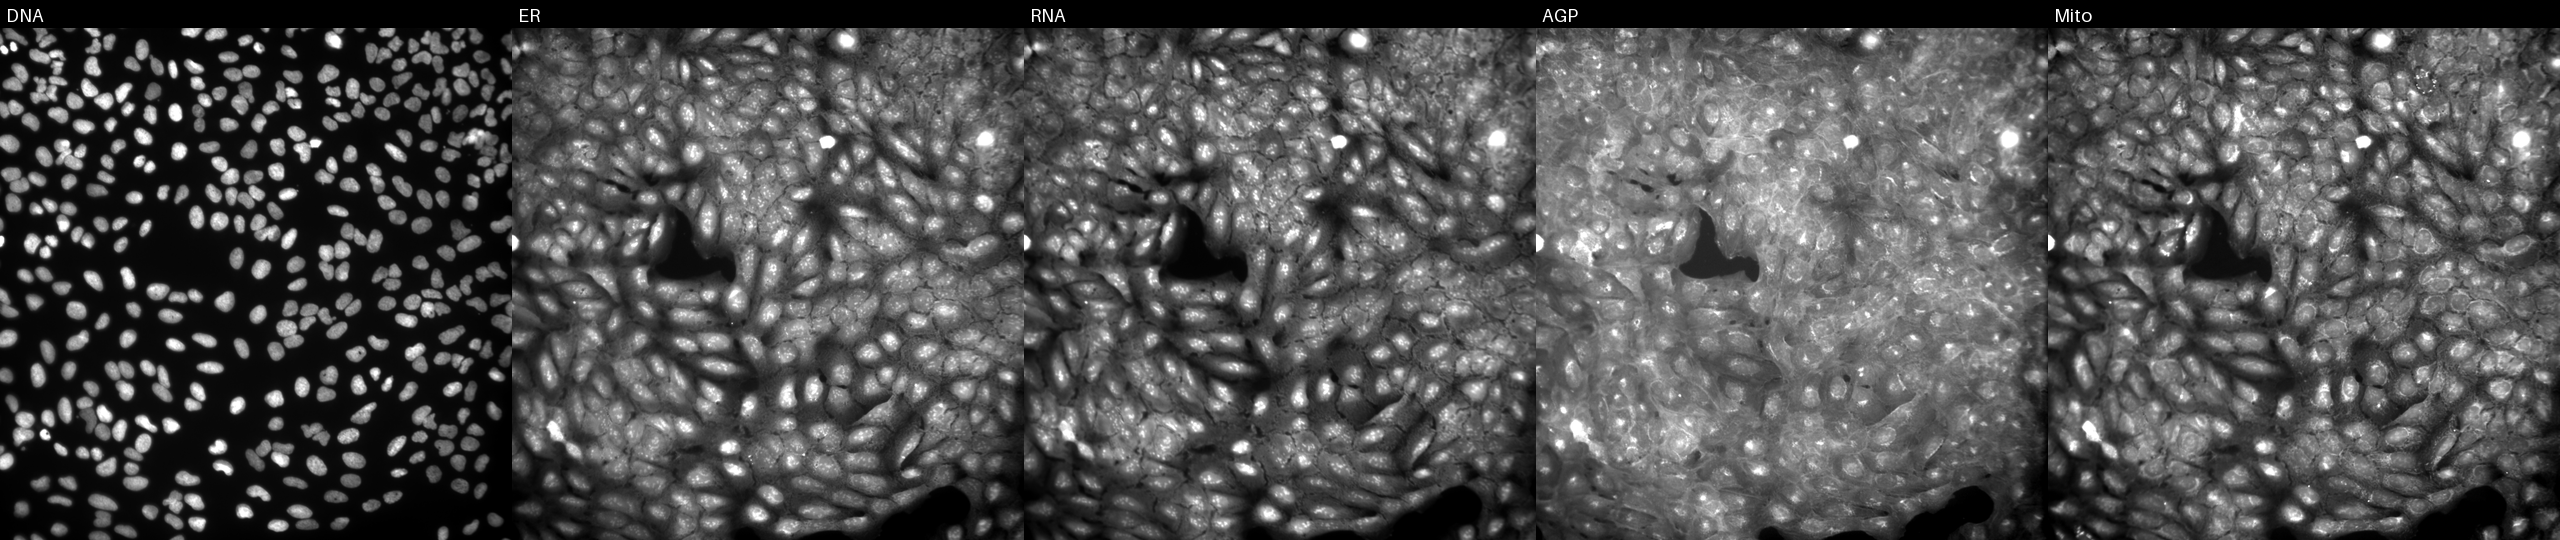
U2OS cells, Cell Painting assay, exposed to a small-molecule compound (InChIKey DOVUDVHTQOCRIJ-UHFFFAOYSA-N). Channels (left→right): DNA, ER, RNA, AGP, and Mito. Each panel is percentile-stretched 16-bit fluorescence.